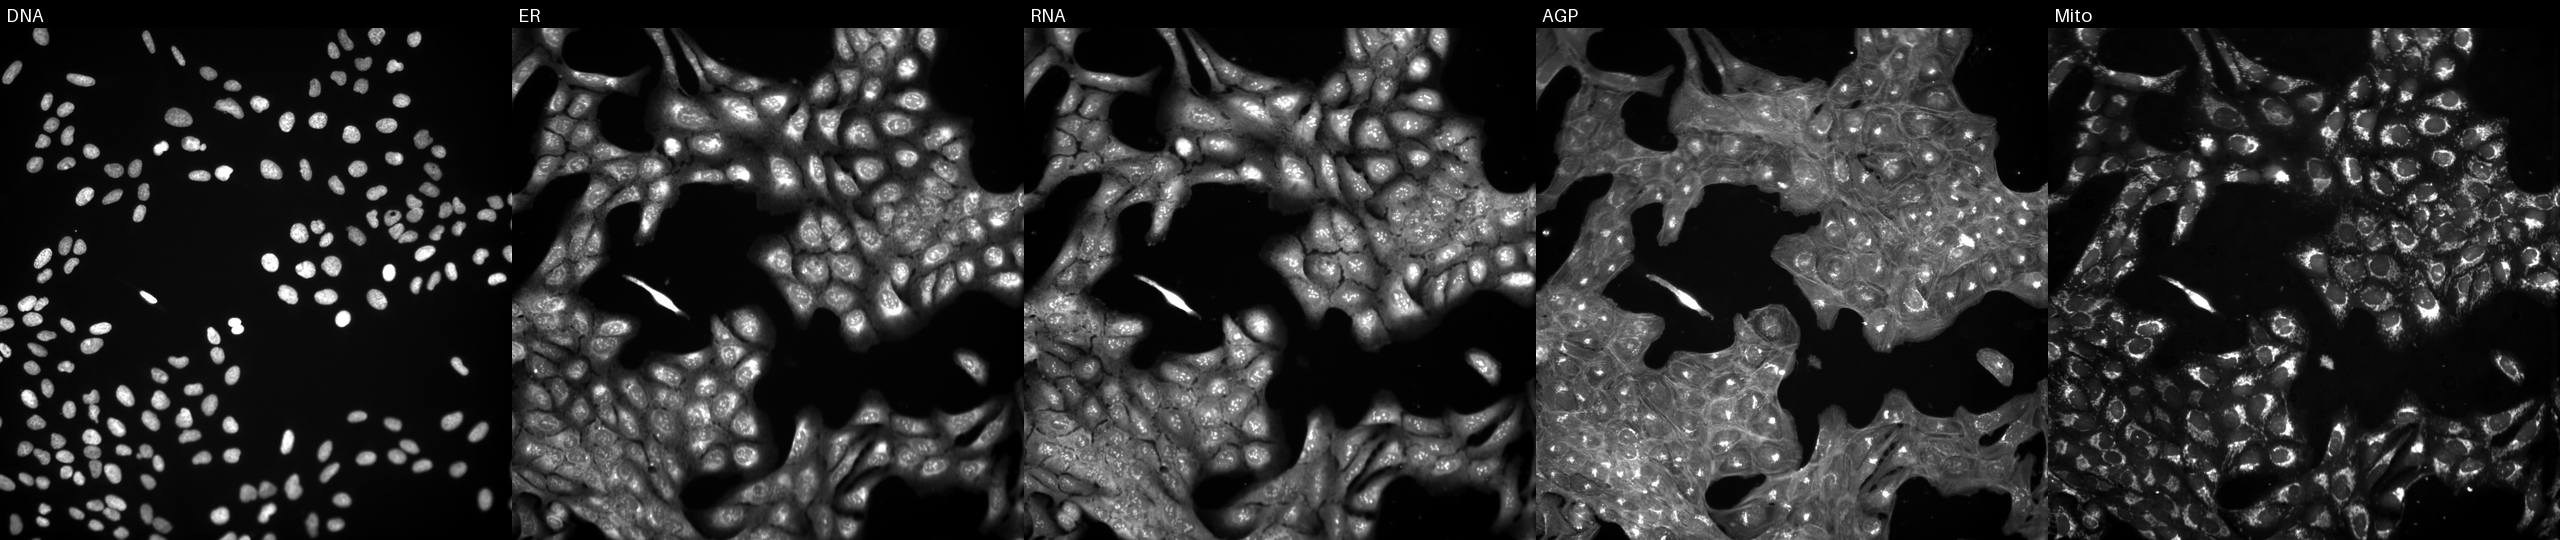
U2OS cells, Cell Painting assay, in an empty control well (no perturbation). The five panels, left to right, show Hoechst 33342, concanavalin A, SYTO 14, phalloidin and WGA, MitoTracker. Each panel is percentile-stretched 16-bit fluorescence.